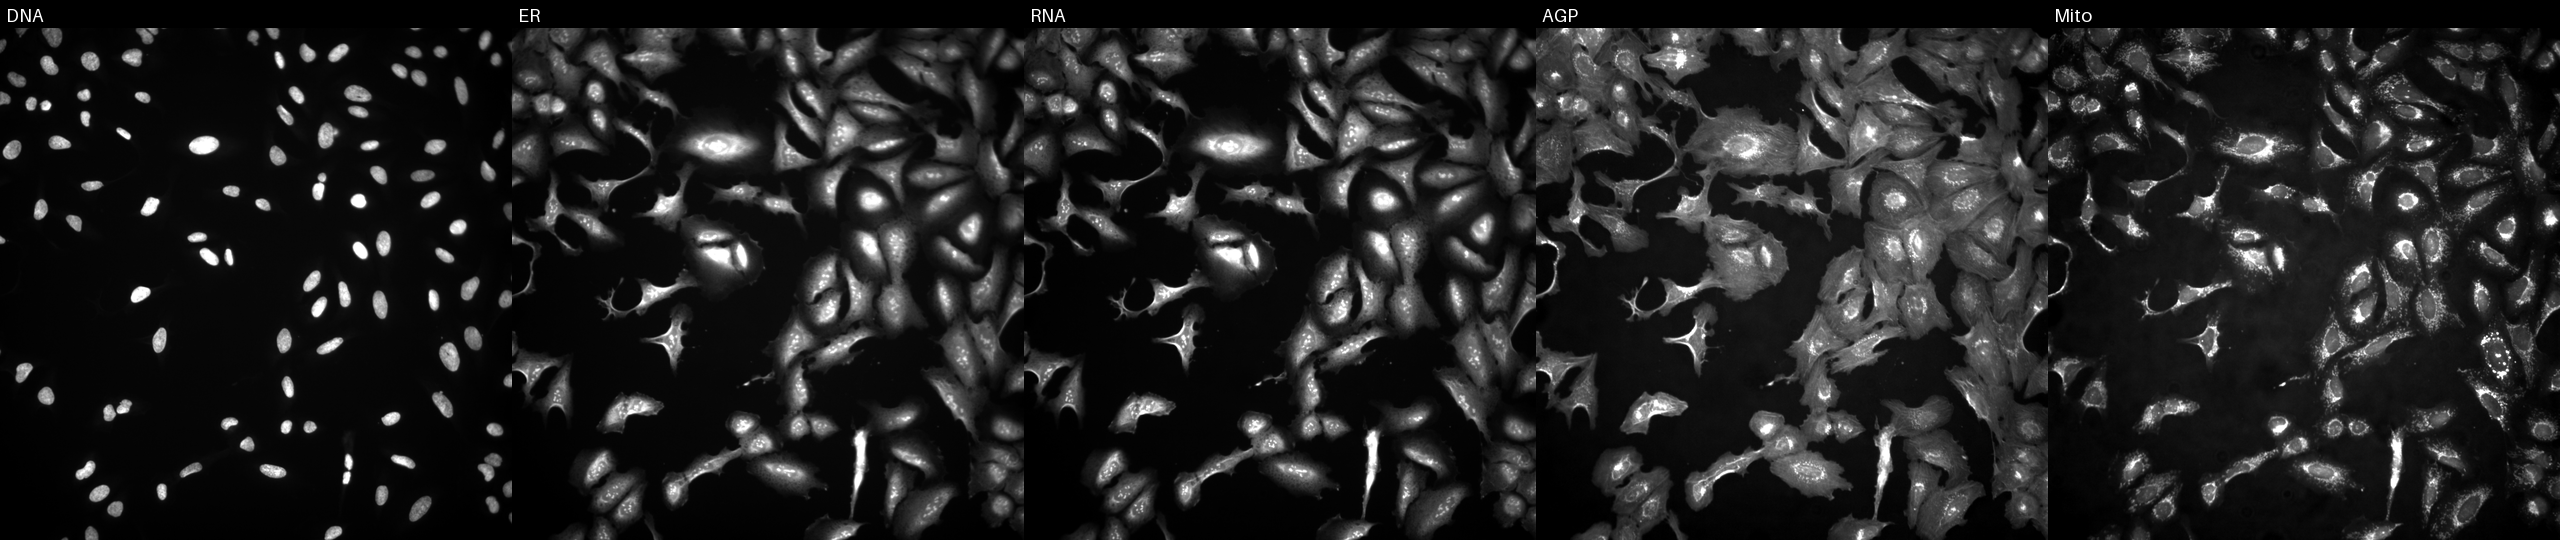
High-content fluorescence microscopy (Cell Painting). Cell line: U2OS. Perturbation: with CBX6 overexpressed (ORF). The five panels, left to right, show DNA, ER, RNA, AGP, and Mito.